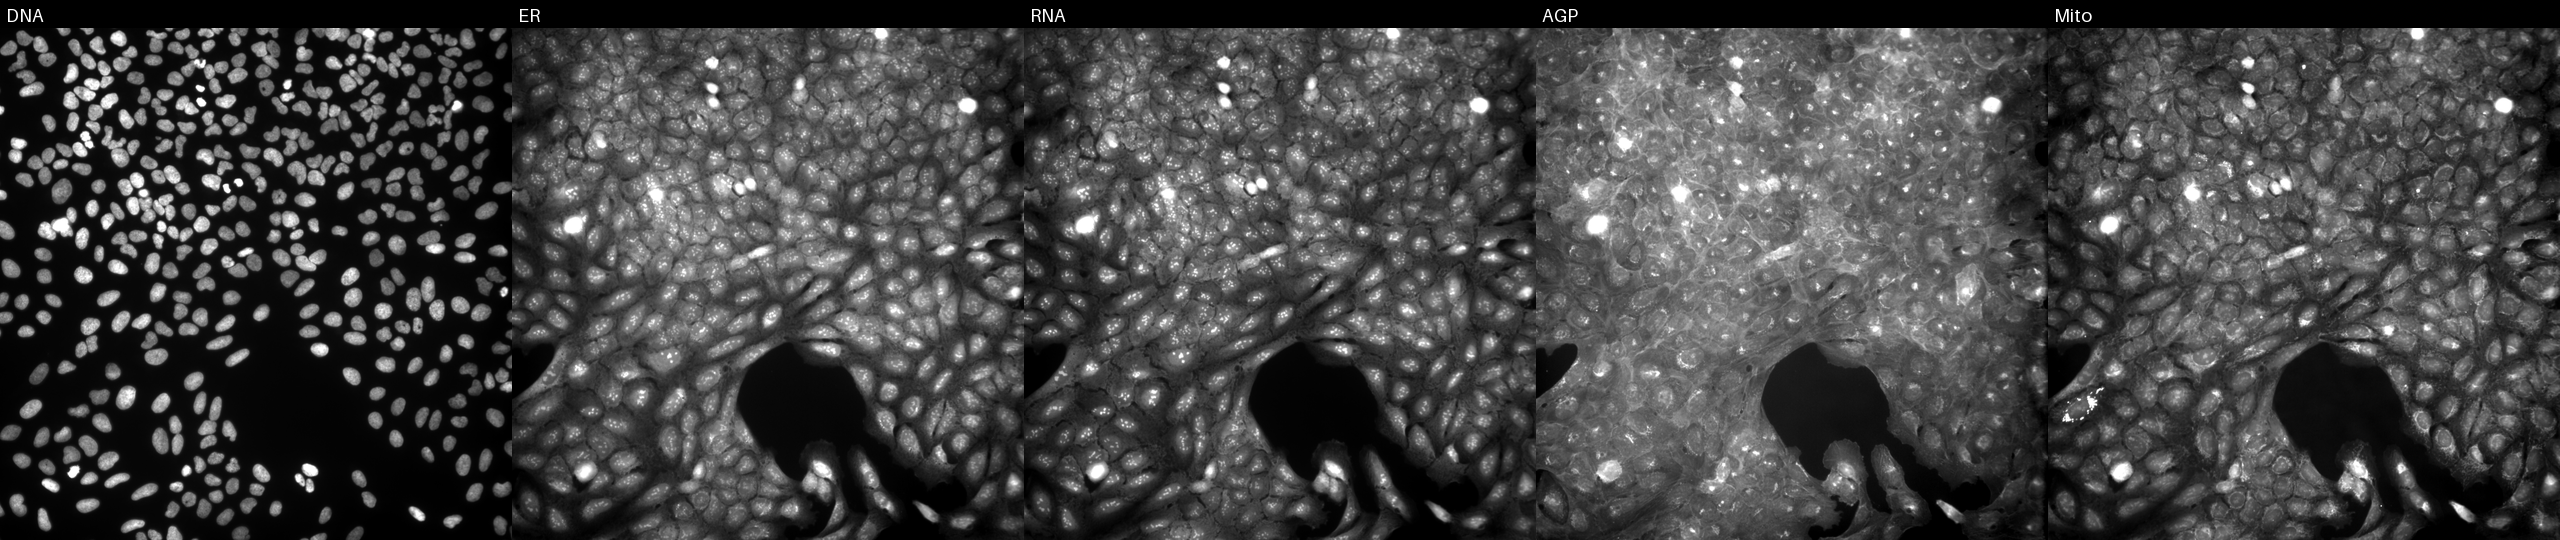
High-content fluorescence microscopy (Cell Painting). Cell line: U2OS. Perturbation: exposed to a small-molecule compound (JUMP id JCP2022_084768). The five panels, left to right, show Hoechst 33342, concanavalin A, SYTO 14, phalloidin and WGA, MitoTracker. Source 9, plate GR00003382, well G37.